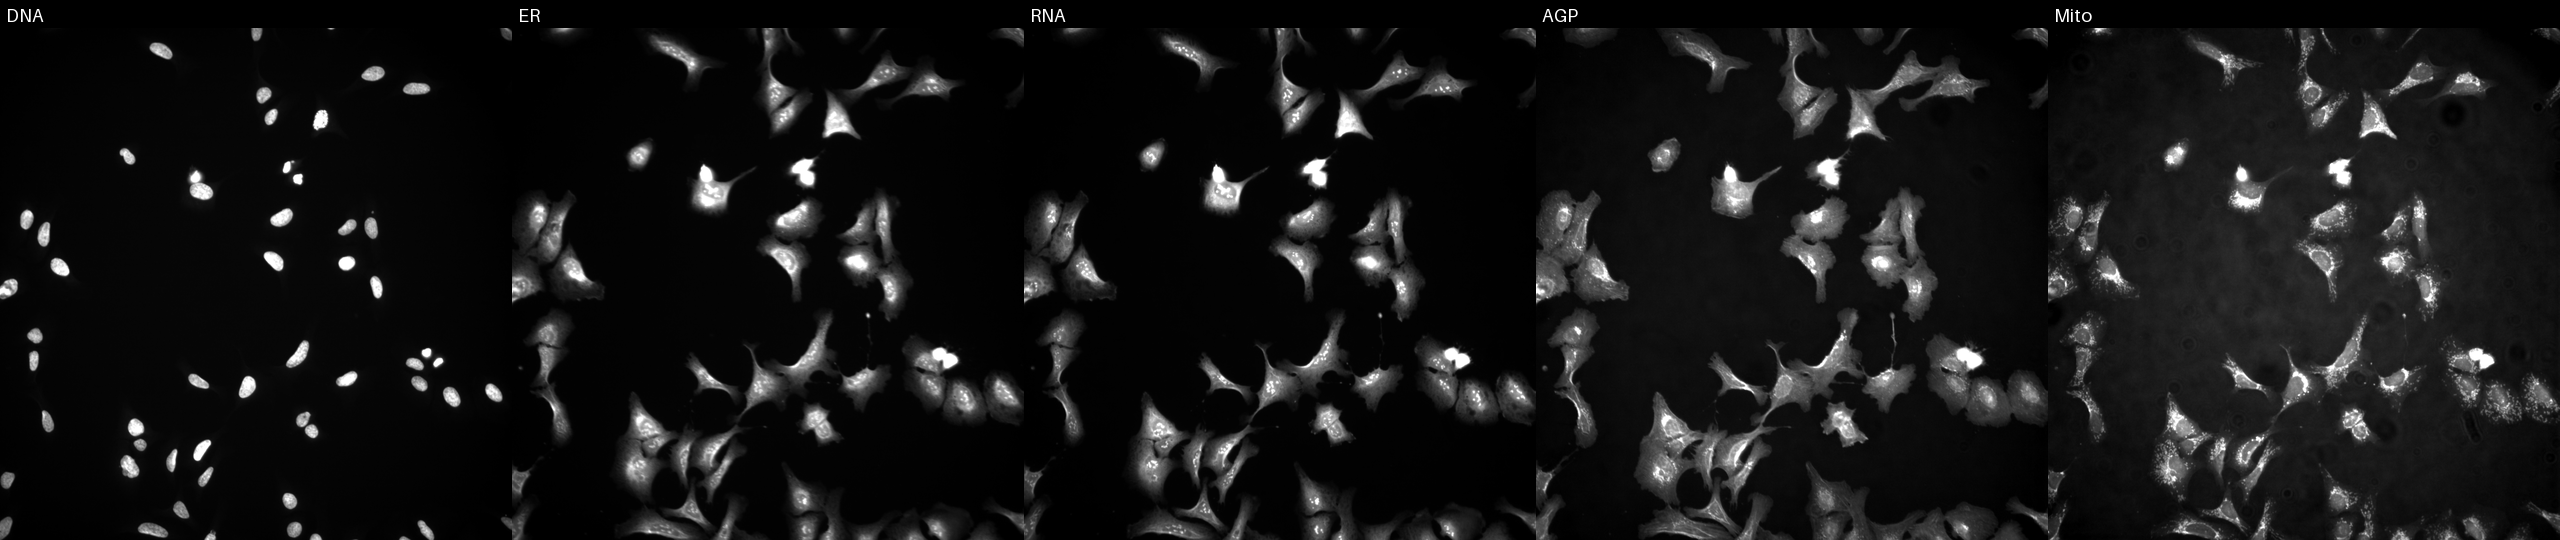
Five-channel Cell Painting image of U2OS cells with SYT17 overexpressed (ORF). Channels (left→right): Hoechst 33342, concanavalin A, SYTO 14, phalloidin and WGA, MitoTracker. Source 4, plate BR00124787, well N01.